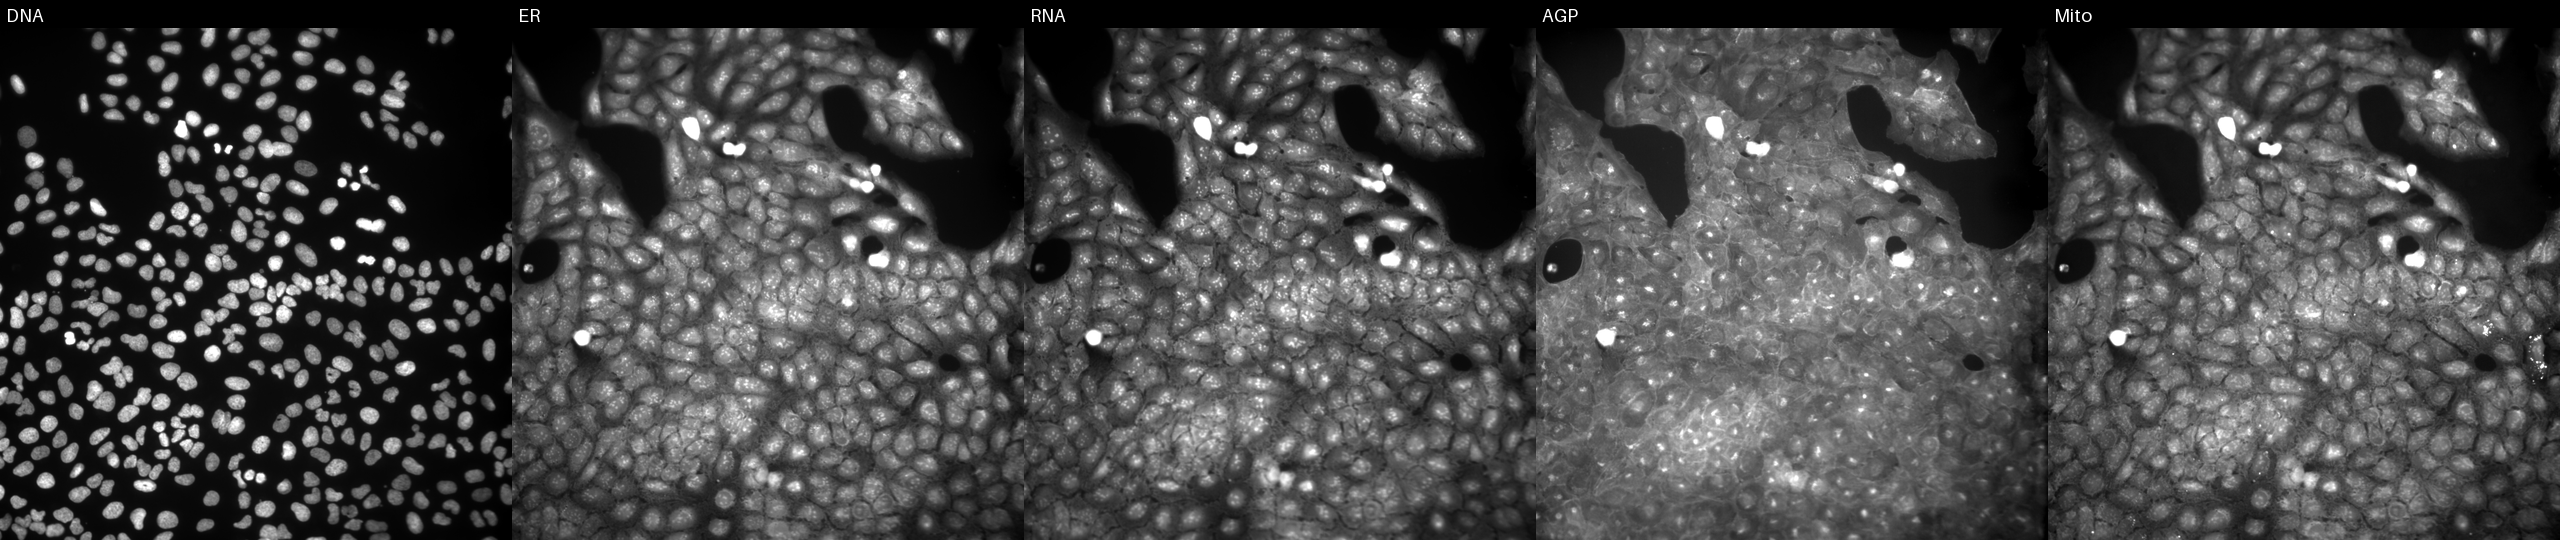
High-content fluorescence microscopy (Cell Painting). Cell line: U2OS. Perturbation: exposed to a small-molecule compound (InChIKey CSRFKIZVTIGBKU-UHFFFAOYSA-N). From left to right: DNA (nuclei); ER (endoplasmic reticulum); RNA (nucleoli and cytoplasmic RNA); AGP (actin cytoskeleton, Golgi, and plasma membrane); Mito (mitochondria). Source 9, plate GR00003382, well AE29.